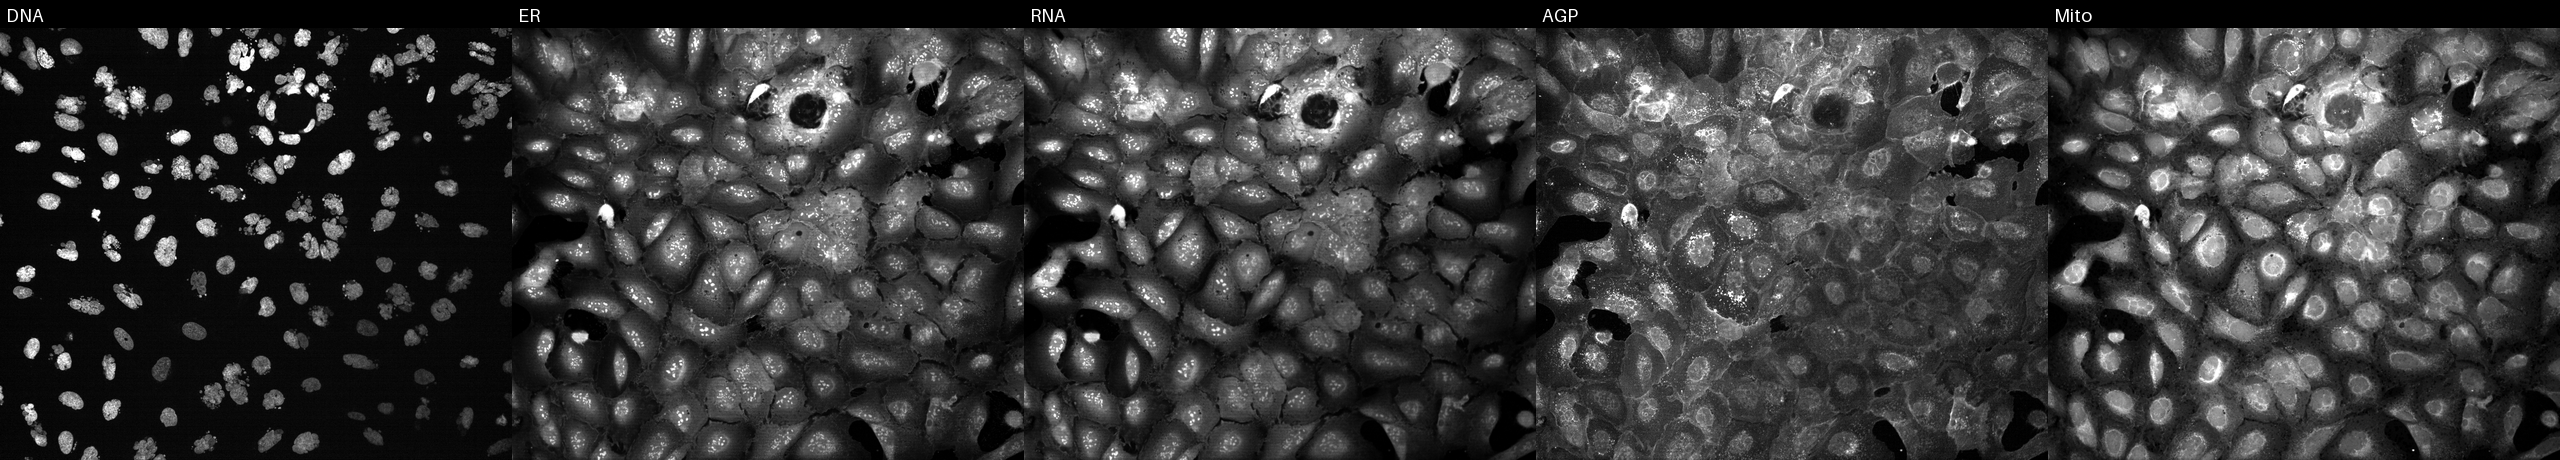
JUMP Cell Painting — CRISPR plate. U2OS cells treated with AMG900 (positive-control compound). Channels (left→right): DNA (nuclei); ER (endoplasmic reticulum); RNA (nucleoli and cytoplasmic RNA); AGP (actin cytoskeleton, Golgi, and plasma membrane); Mito (mitochondria).